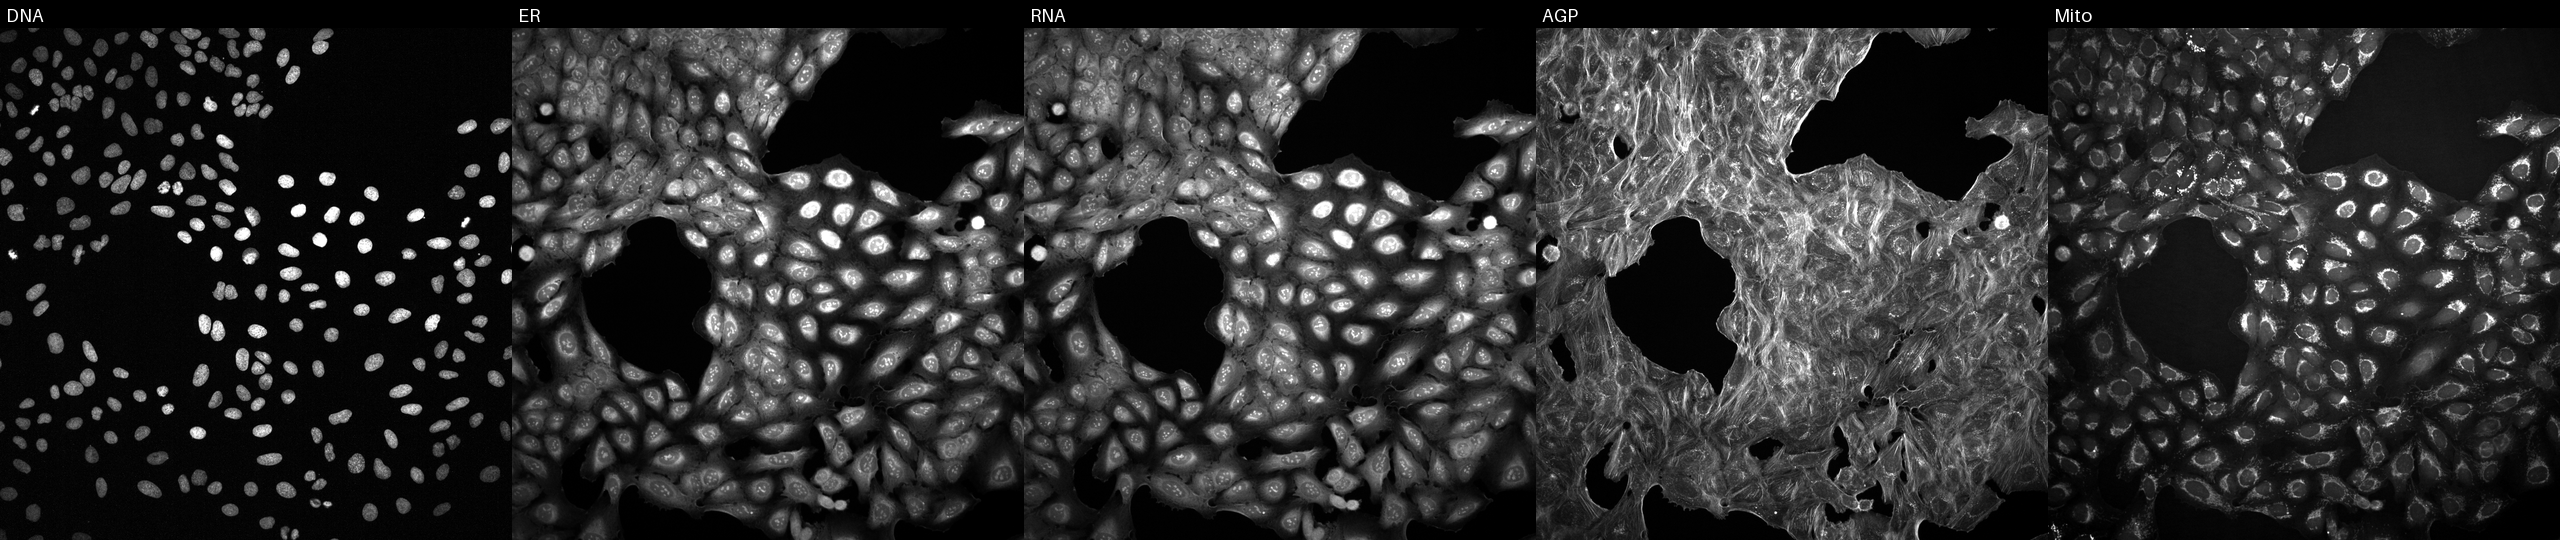
High-content fluorescence microscopy (Cell Painting). Cell line: U2OS. Perturbation: with an unidentified perturbation (not annotated in JUMP metadata). Channels (left→right): Hoechst 33342, concanavalin A, SYTO 14, phalloidin and WGA, MitoTracker.